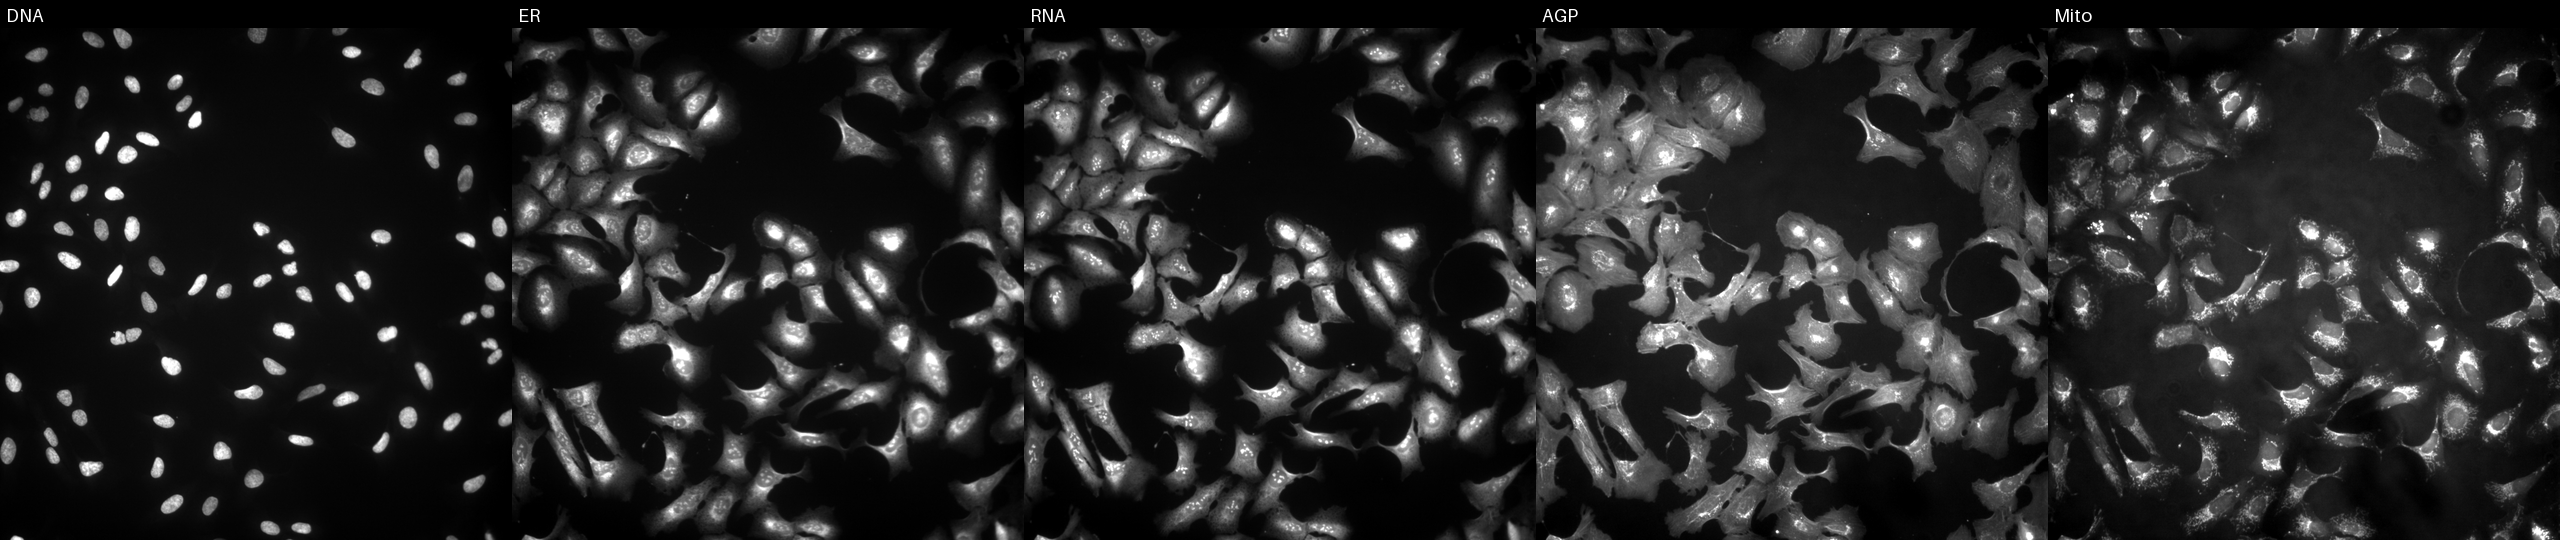
From left to right: Hoechst 33342, concanavalin A, SYTO 14, phalloidin and WGA, MitoTracker. U2OS osteosarcoma cells overexpressing SCARB2 via ORF transduction (JUMP id JCP2022_900236). Cell Painting assay, JUMP-CP dataset.